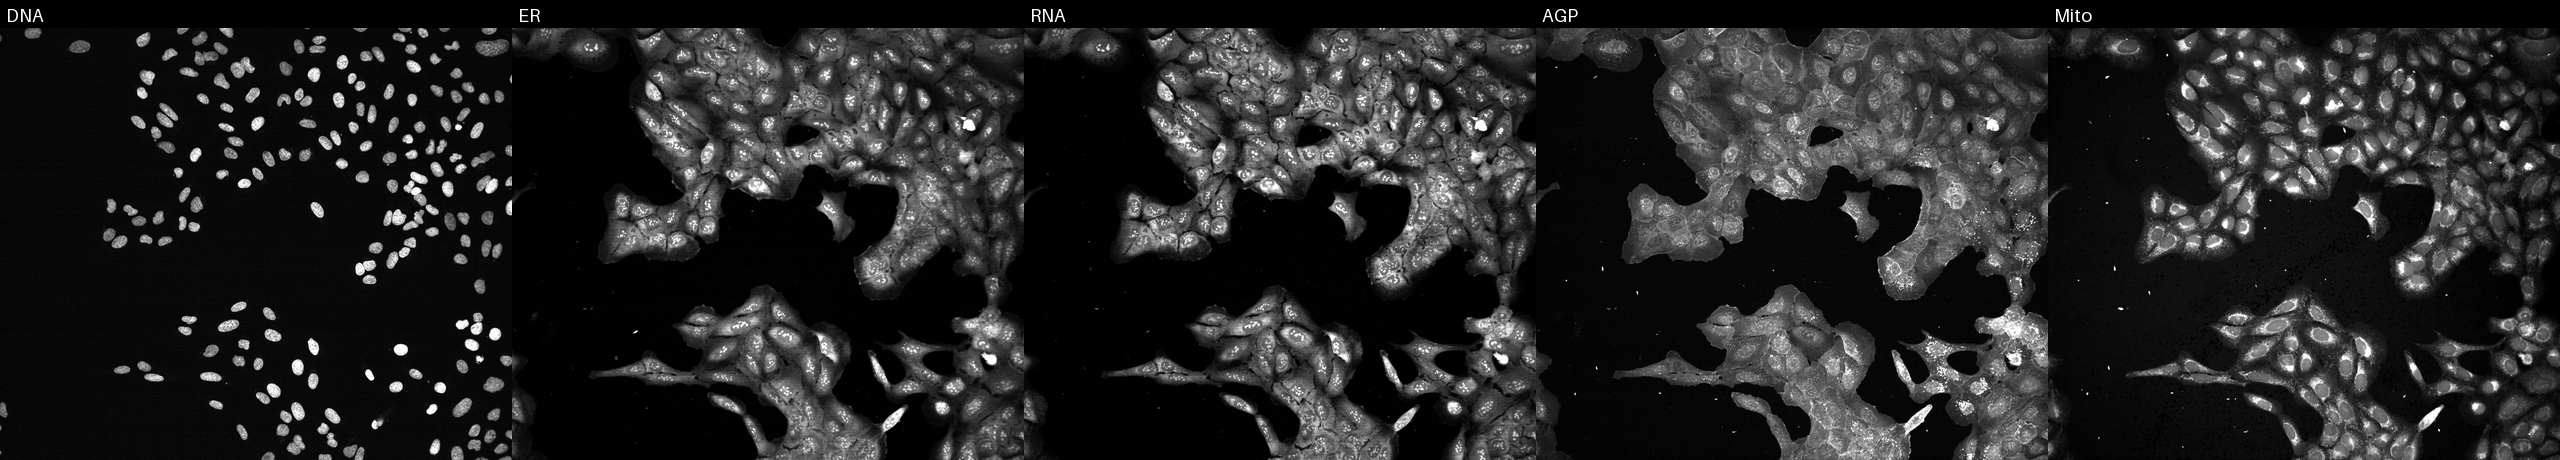
This image strip shows the five Cell Painting channels for a single field of U2OS cells with APOBEC1 knocked out by CRISPR. The five panels, left to right, show Hoechst 33342, concanavalin A, SYTO 14, phalloidin and WGA, MitoTracker.